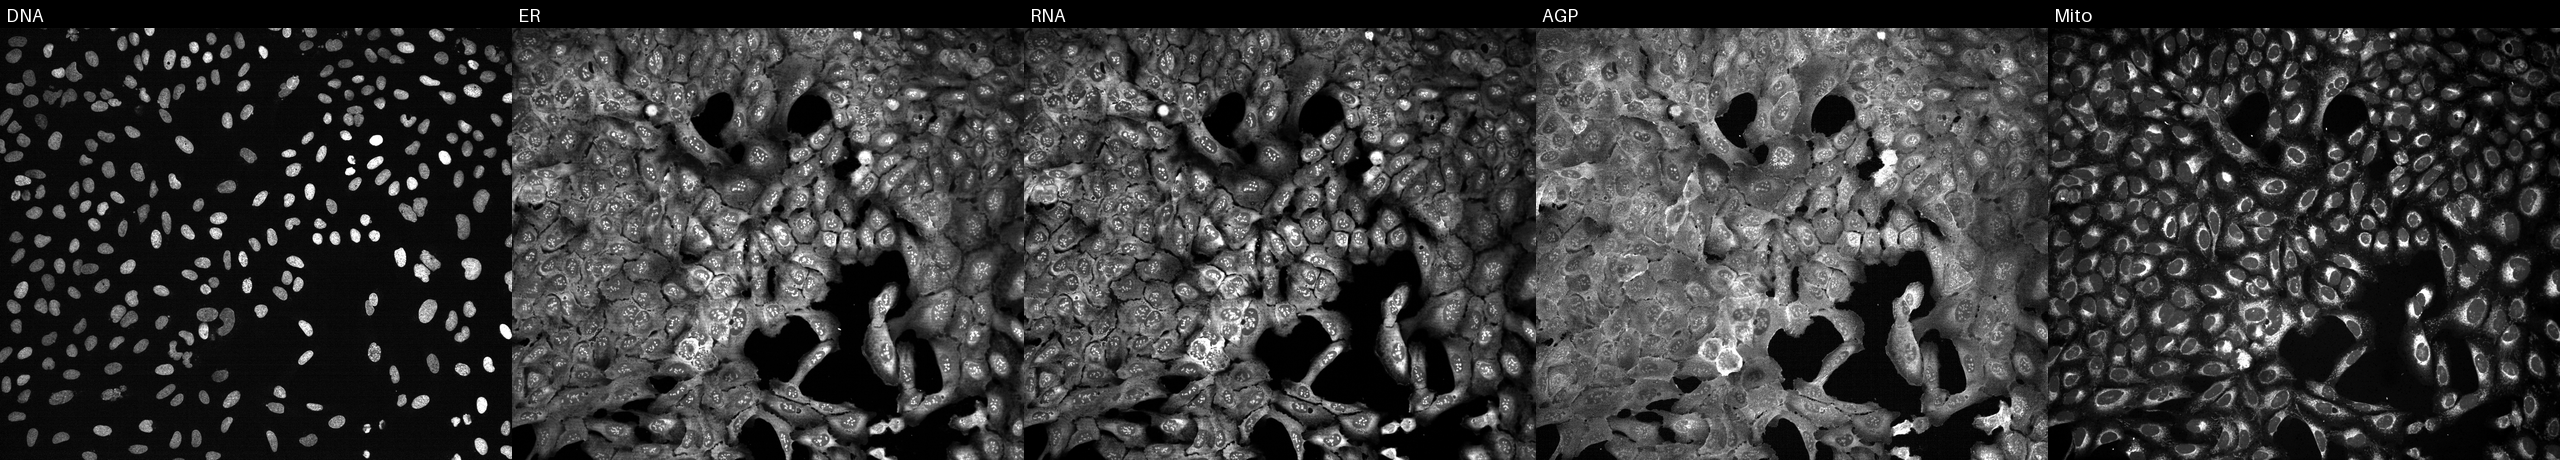
This image strip shows the five Cell Painting channels for a single field of U2OS cells with SLC2A4 knocked out by CRISPR (JUMP id JCP2022_806489). Panels show, left to right, DNA, ER, RNA, AGP, and Mito.